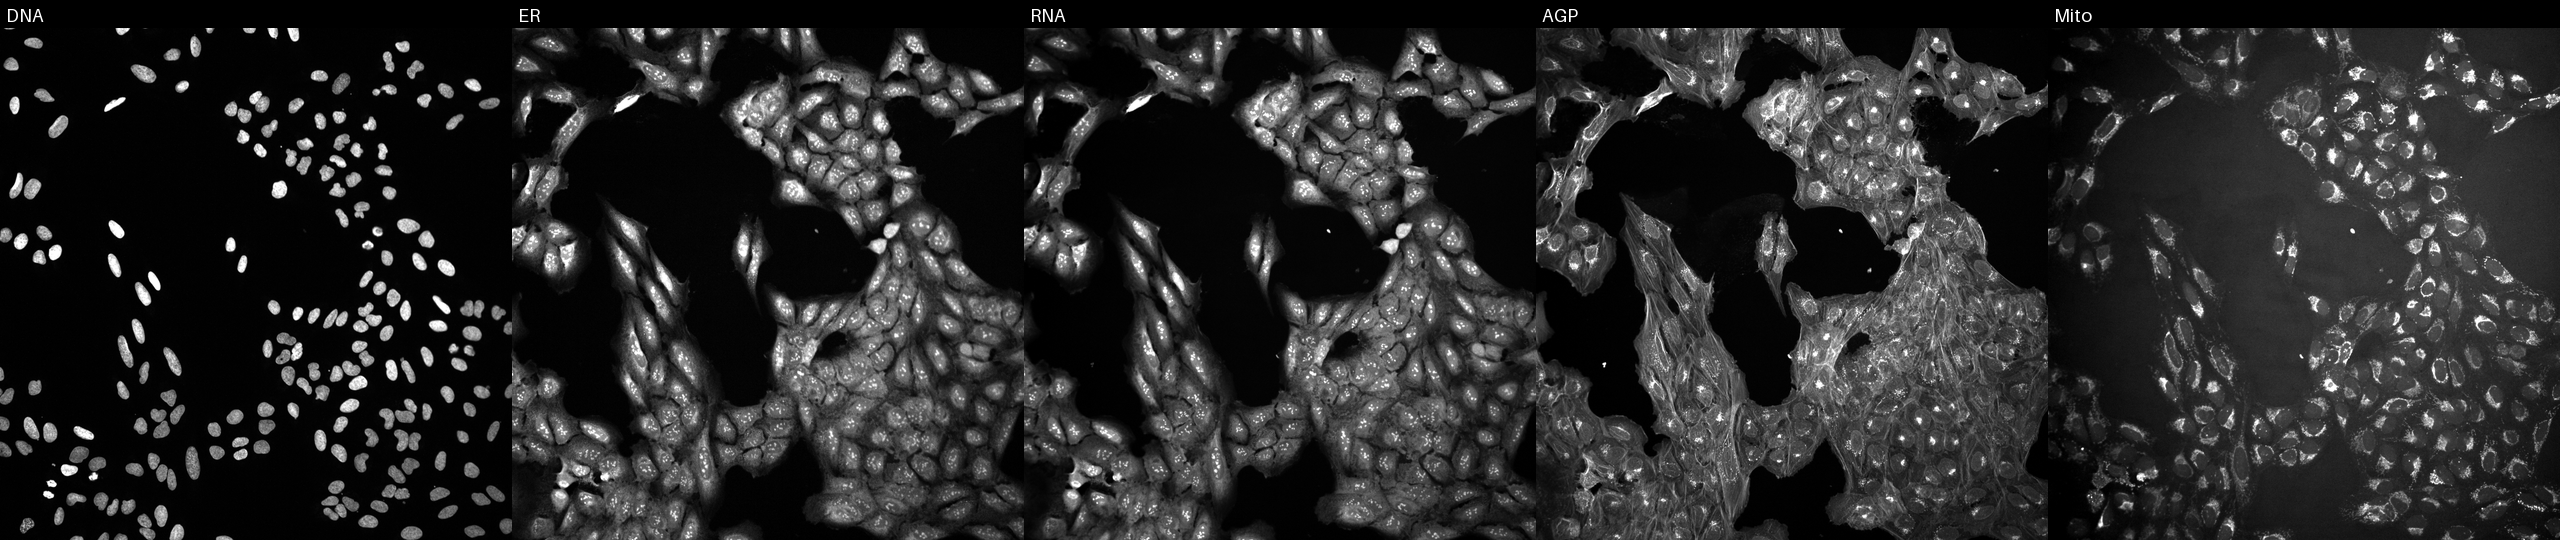
Five-channel Cell Painting image of U2OS cells in an empty control well (no perturbation) (JUMP id JCP2022_999999). The five panels, left to right, show DNA (nuclei); ER (endoplasmic reticulum); RNA (nucleoli and cytoplasmic RNA); AGP (actin cytoskeleton, Golgi, and plasma membrane); Mito (mitochondria).